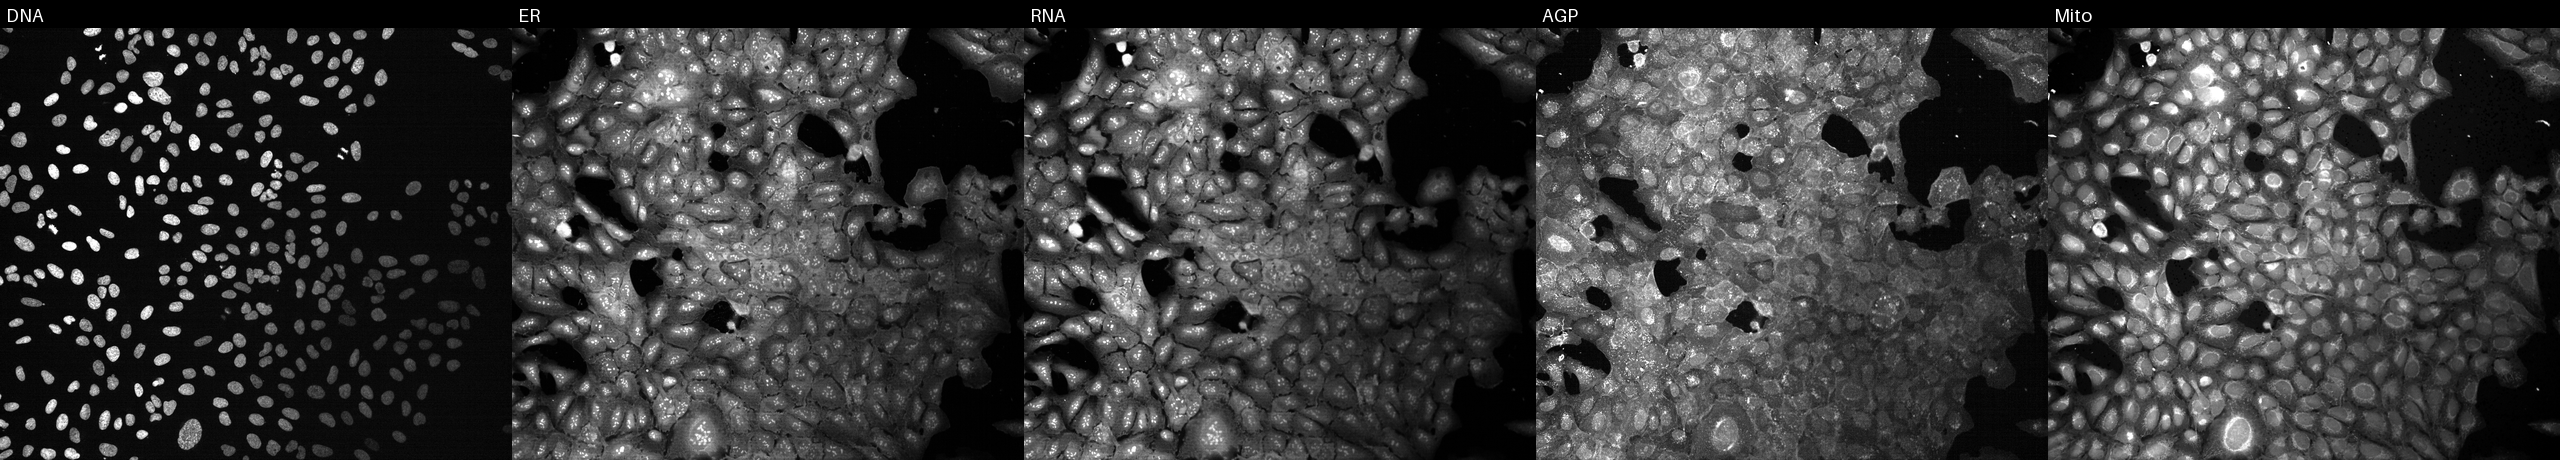
Five-channel Cell Painting image of U2OS cells CRISPR-edited to disrupt HFE (JUMP id JCP2022_803094). Panels show, left to right, DNA (nuclei); ER (endoplasmic reticulum); RNA (nucleoli and cytoplasmic RNA); AGP (actin cytoskeleton, Golgi, and plasma membrane); Mito (mitochondria).